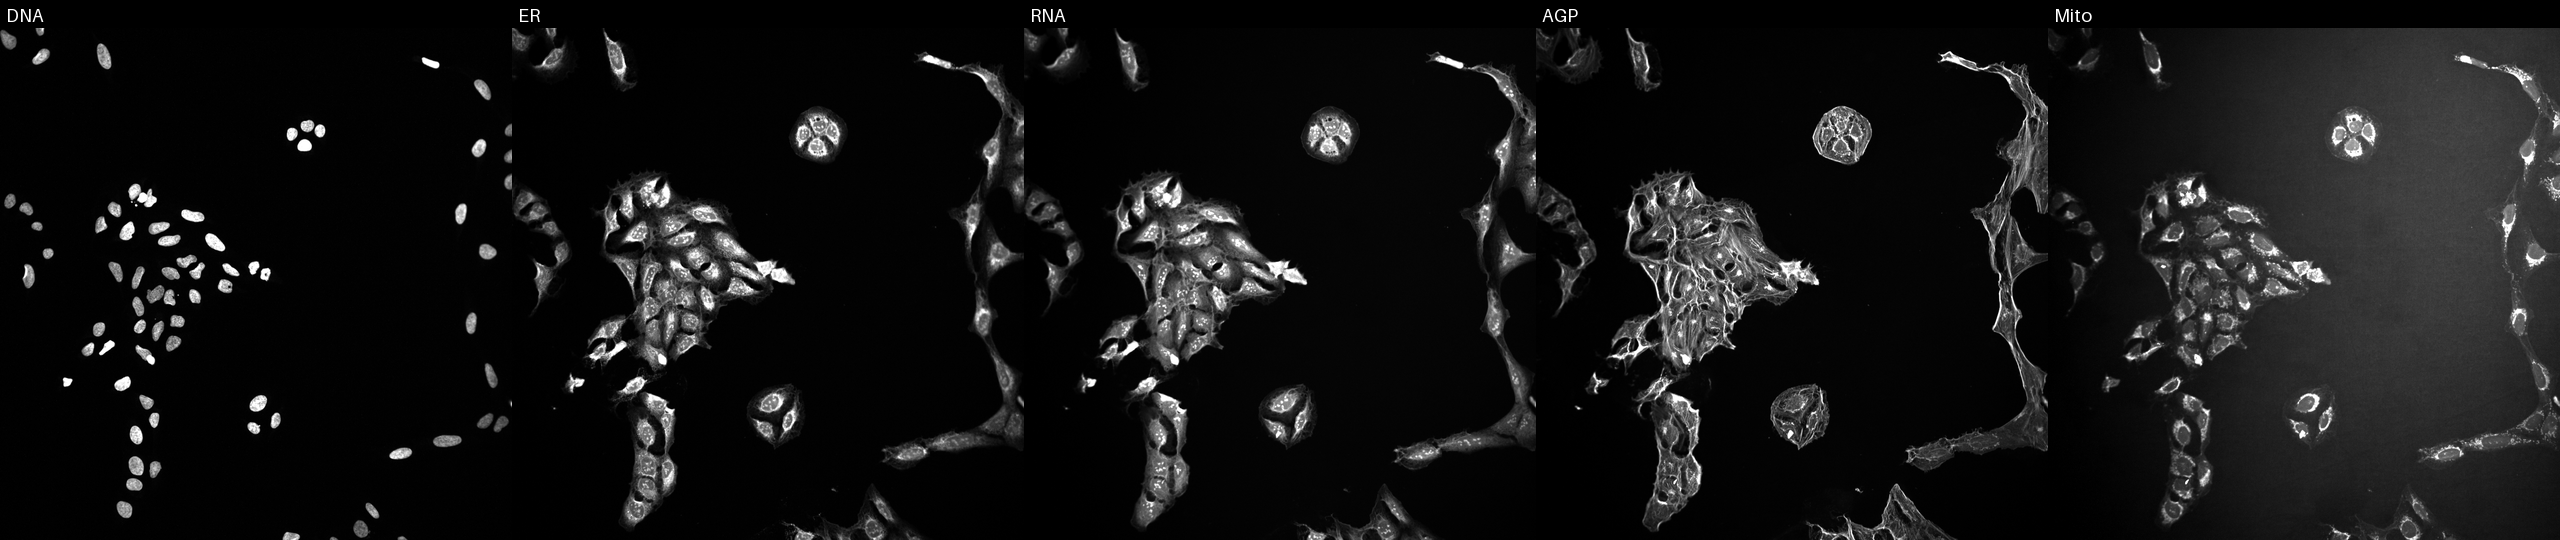
High-content fluorescence microscopy (Cell Painting). Cell line: U2OS. Perturbation: treated with a small-molecule compound (JUMP id JCP2022_101857). Panels show, left to right, Hoechst 33342, concanavalin A, SYTO 14, phalloidin and WGA, MitoTracker. Source 10, plate Dest210727-153003, well F23.